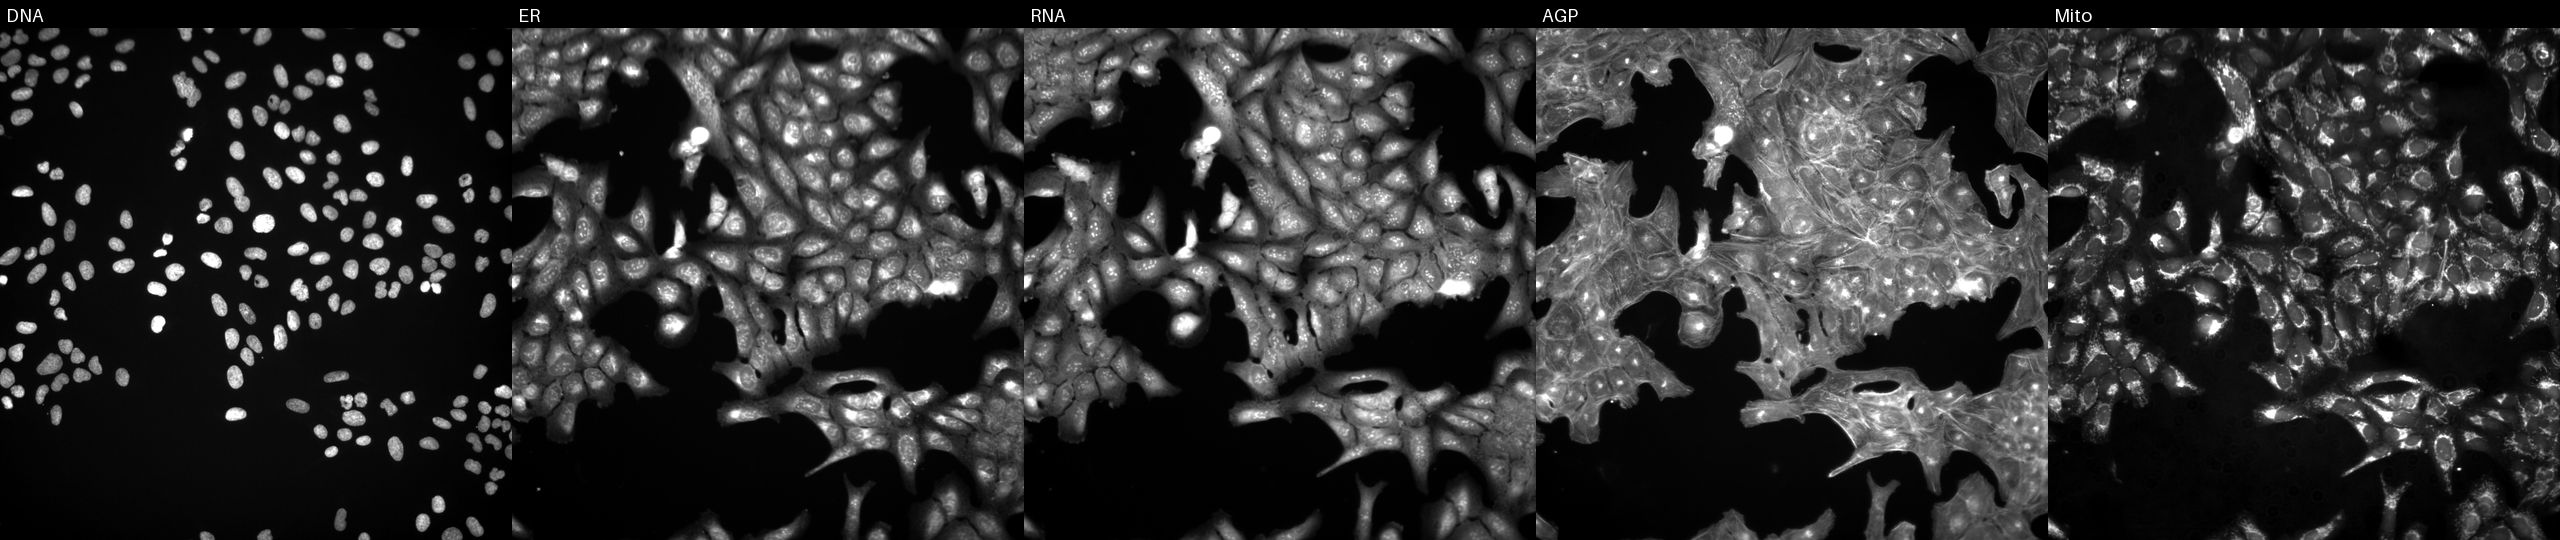
The five panels, left to right, show DNA (nuclei); ER (endoplasmic reticulum); RNA (nucleoli and cytoplasmic RNA); AGP (actin cytoskeleton, Golgi, and plasma membrane); Mito (mitochondria). U2OS osteosarcoma cells perturbed with a small-molecule compound (InChIKey LPEPZBJOKDYZAD-UHFFFAOYSA-N). Cell Painting assay, JUMP-CP dataset.